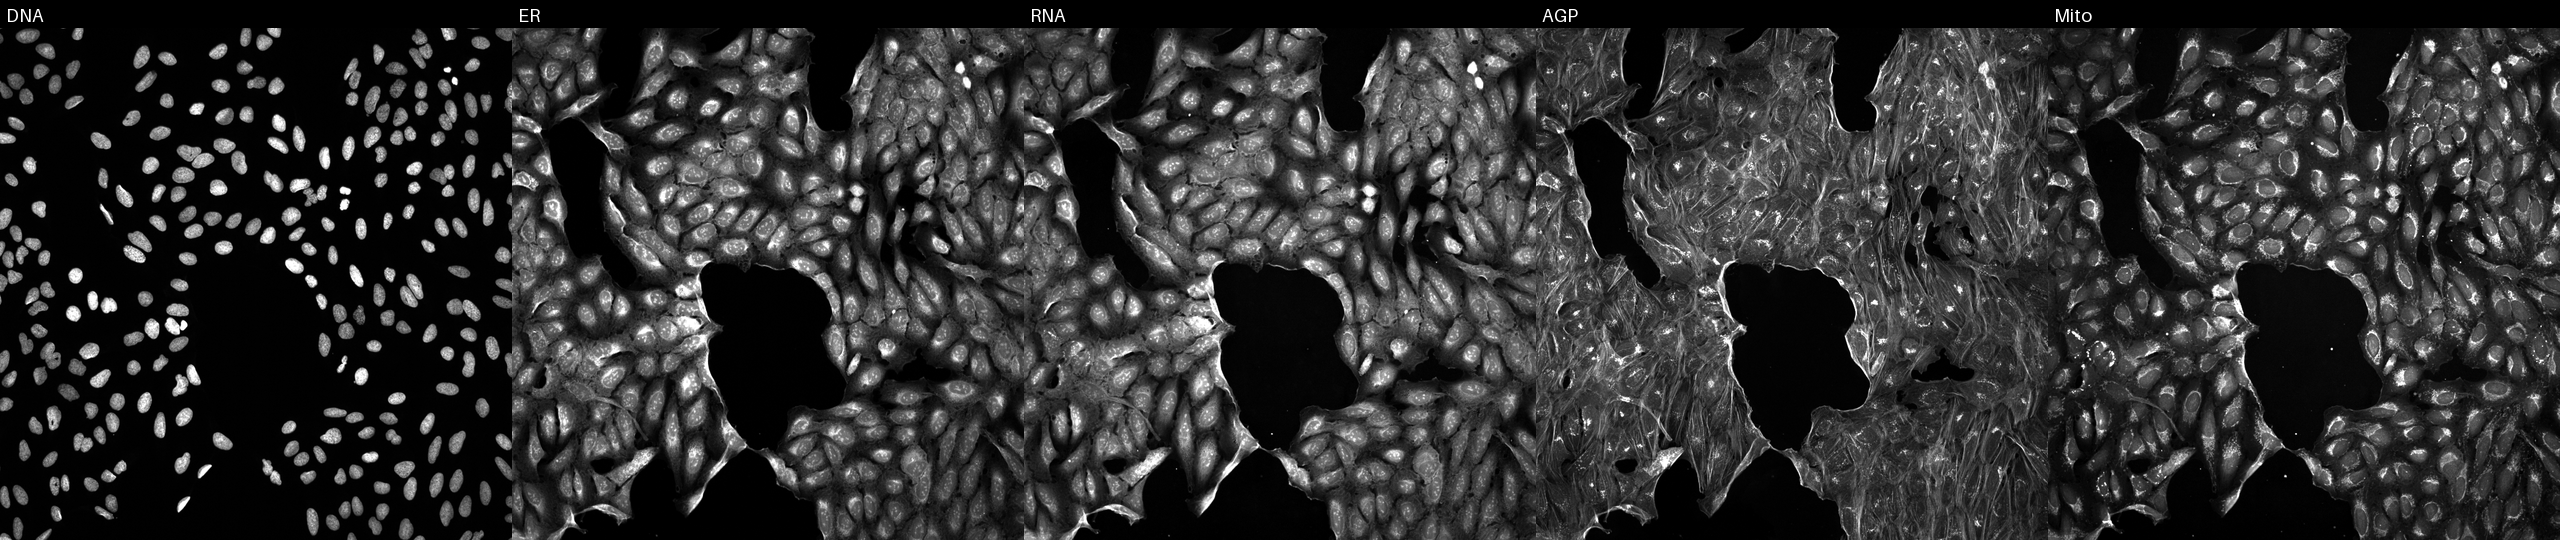
JUMP Cell Painting — TARGET2 plate. U2OS cells exposed to DMSO alone as a negative control (JUMP id JCP2022_033924). Channels (left→right): Hoechst 33342, concanavalin A, SYTO 14, phalloidin and WGA, MitoTracker.